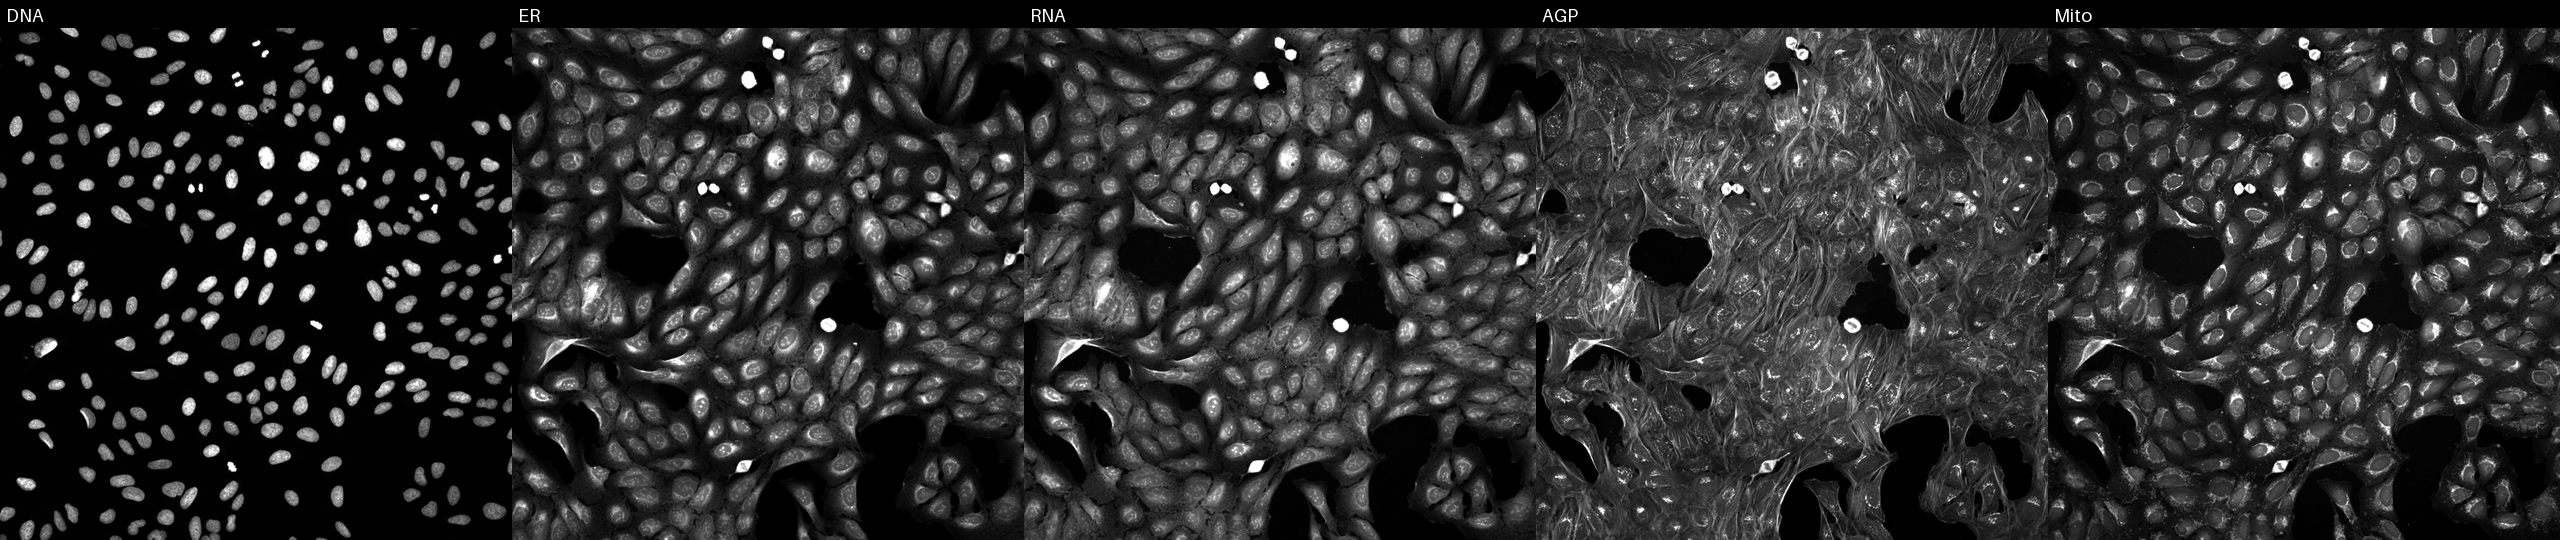
JUMP Cell Painting — TARGET2 plate. U2OS cells exposed to DMSO alone as a negative control (JUMP id JCP2022_033924). Channels (left→right): Hoechst 33342, concanavalin A, SYTO 14, phalloidin and WGA, MitoTracker.